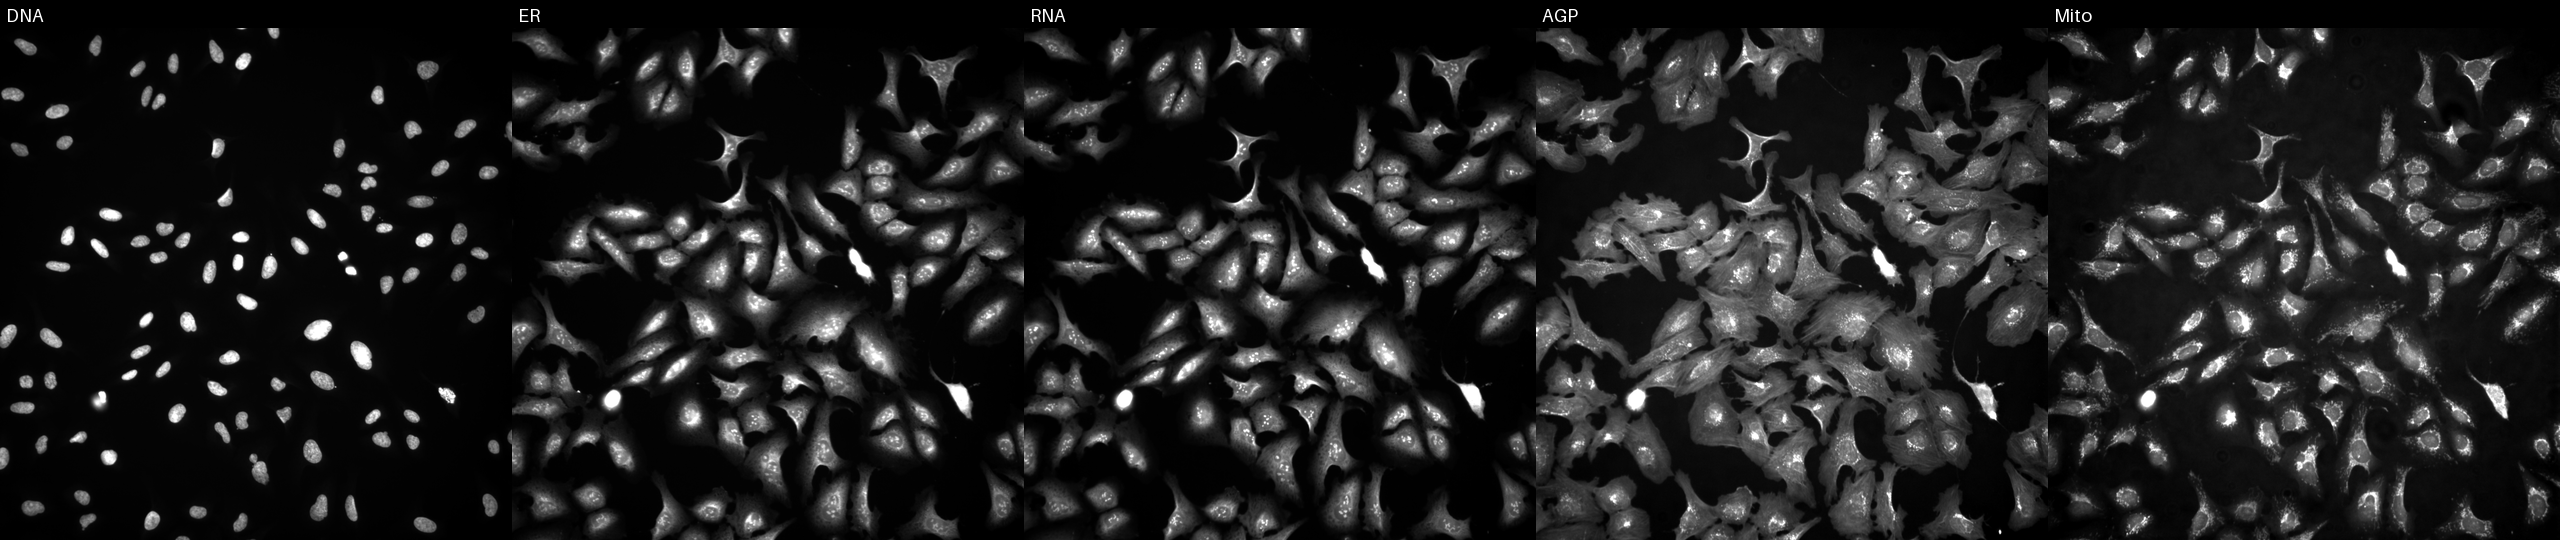
JUMP Cell Painting — ORF plate. U2OS cells with RPS6KA1 overexpressed (ORF) (JUMP id JCP2022_913855). Panels show, left to right, DNA, ER, RNA, AGP, and Mito. Source 4, plate BR00123945, well F11.